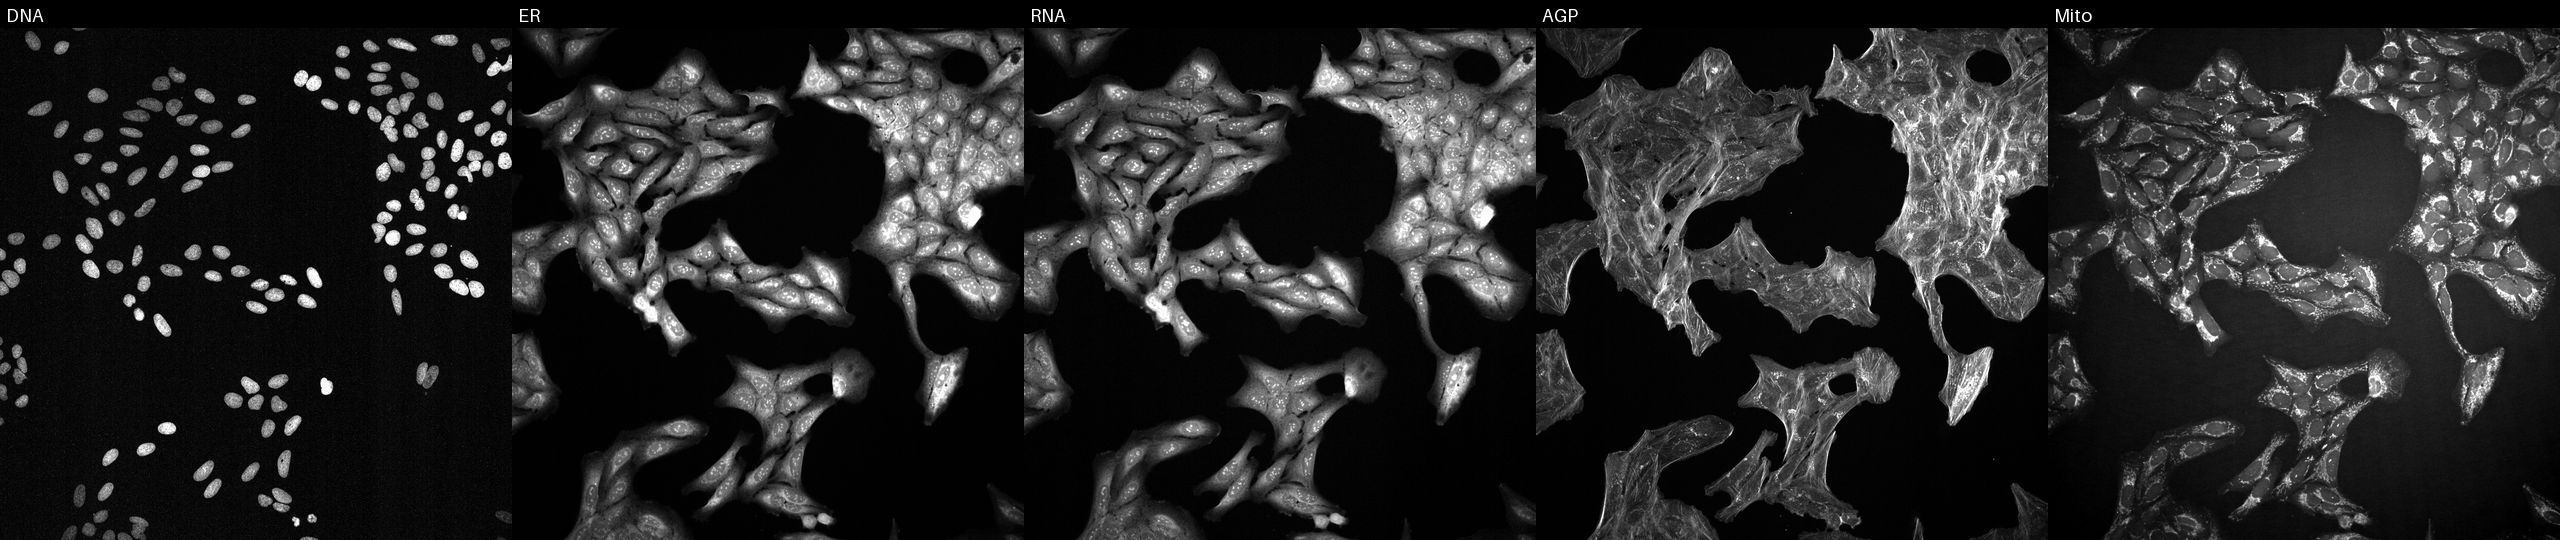
This image strip shows the five Cell Painting channels for a single field of U2OS cells treated with a small-molecule compound (InChIKey XDJCLCLBSGGNKS-UHFFFAOYSA-N). The five panels, left to right, show DNA (nuclei); ER (endoplasmic reticulum); RNA (nucleoli and cytoplasmic RNA); AGP (actin cytoskeleton, Golgi, and plasma membrane); Mito (mitochondria).